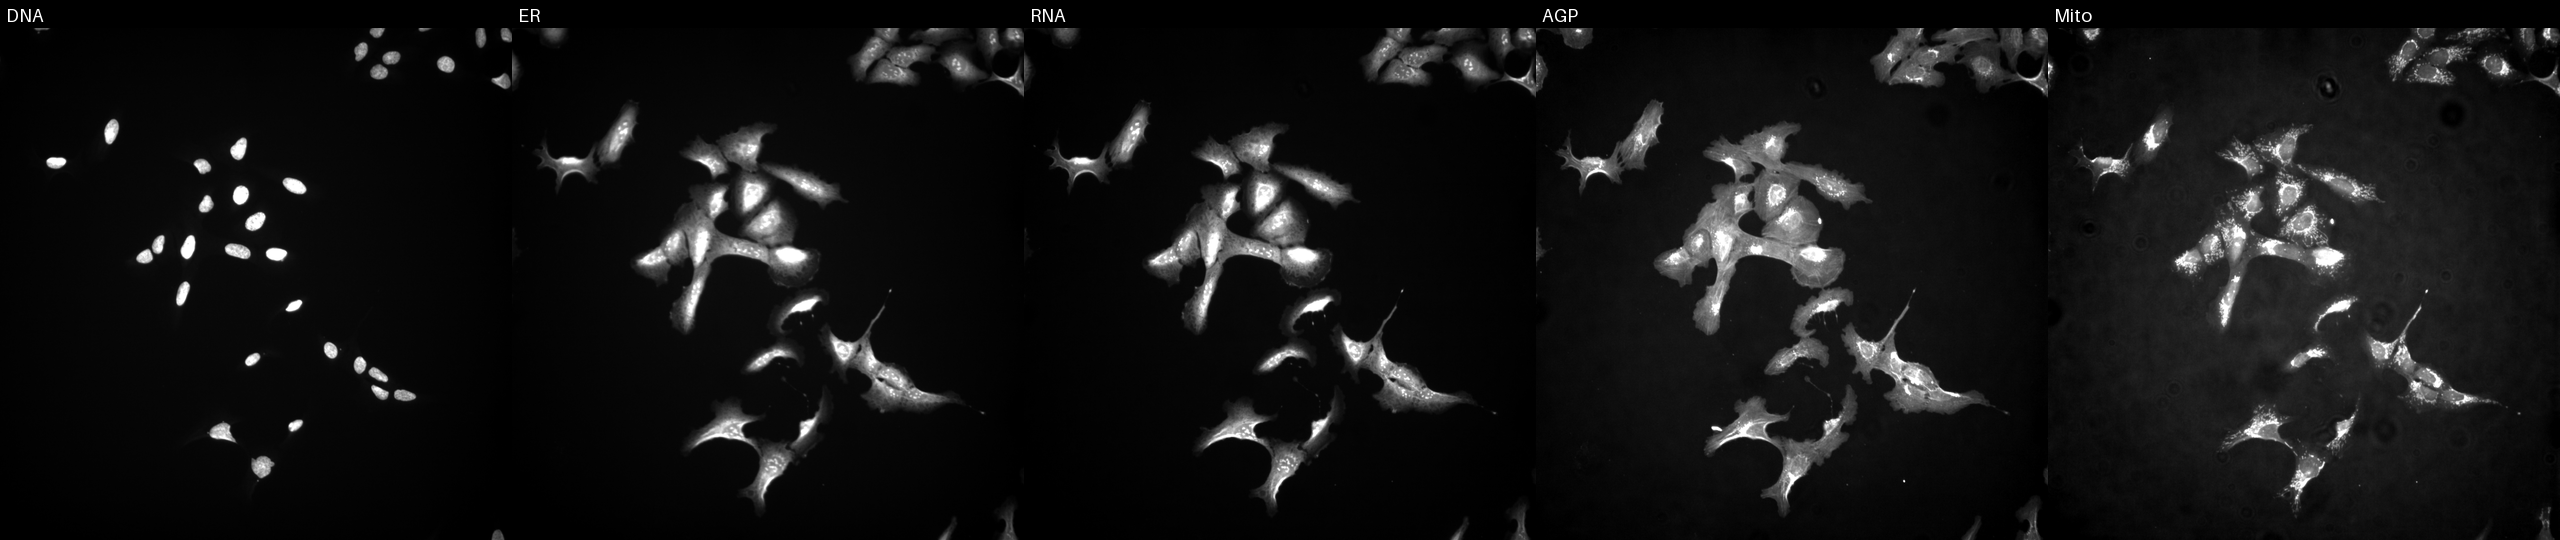
JUMP Cell Painting — ORF plate. U2OS cells transduced with an ORF construct for GTF2A1L (JUMP id JCP2022_902438). Panels show, left to right, DNA, ER, RNA, AGP, and Mito. Source 4, plate BR00117035, well I24.